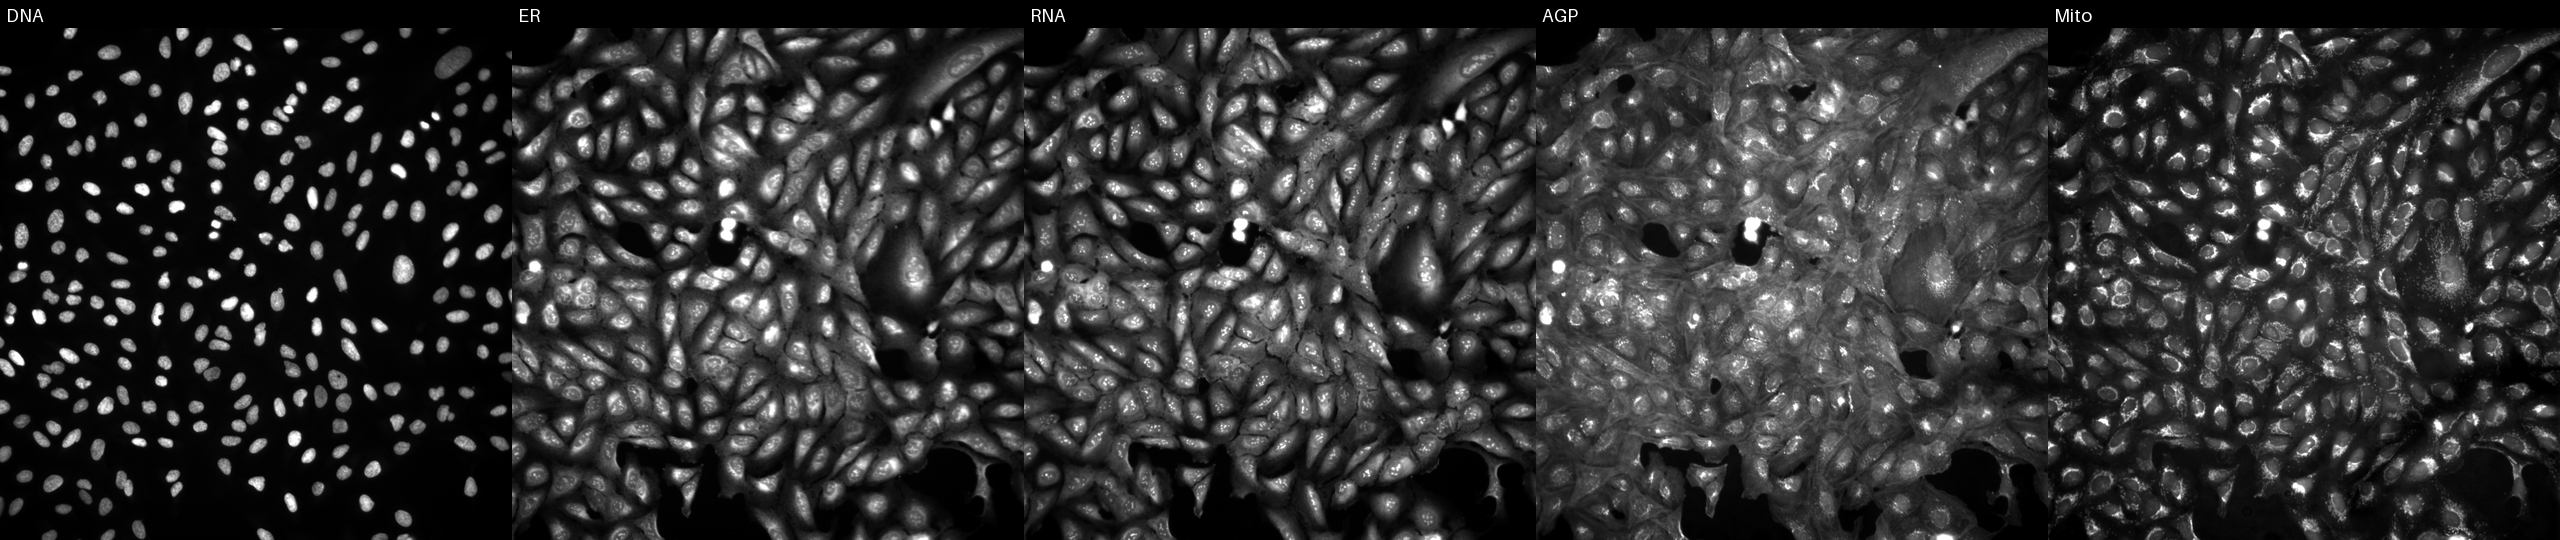
U2OS cells, Cell Painting assay, in an empty control well (no perturbation) (JUMP id JCP2022_999999). Panels show, left to right, Hoechst 33342, concanavalin A, SYTO 14, phalloidin and WGA, MitoTracker. Each panel is percentile-stretched 16-bit fluorescence. Source 4, plate BR00124793, well D20.